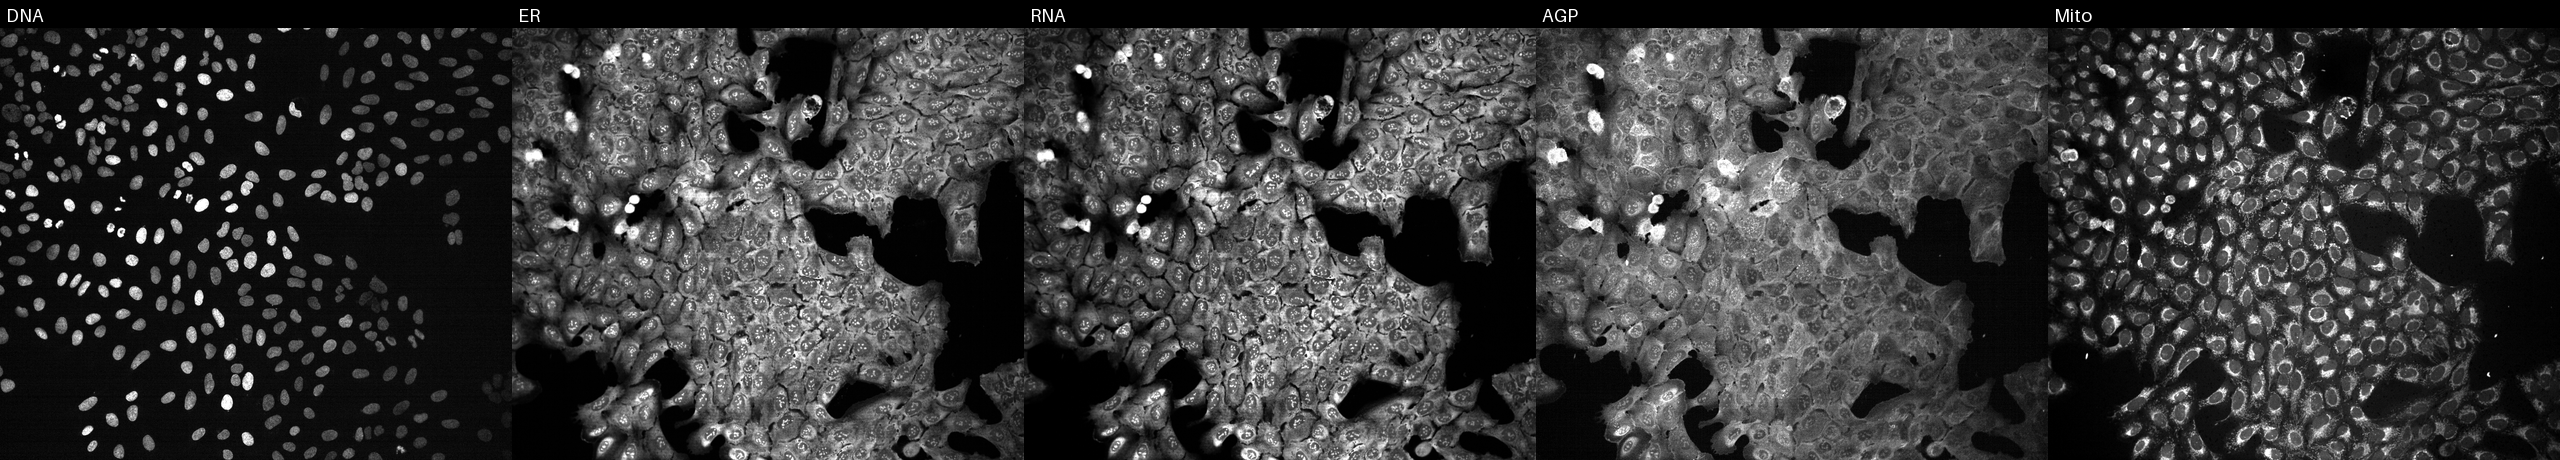
From left to right: Hoechst 33342, concanavalin A, SYTO 14, phalloidin and WGA, MitoTracker. U2OS osteosarcoma cells with a non-targeting CRISPR guide (negative control). Cell Painting assay, JUMP-CP dataset. Source 13, plate CP-CC9-R3-01, well F23.